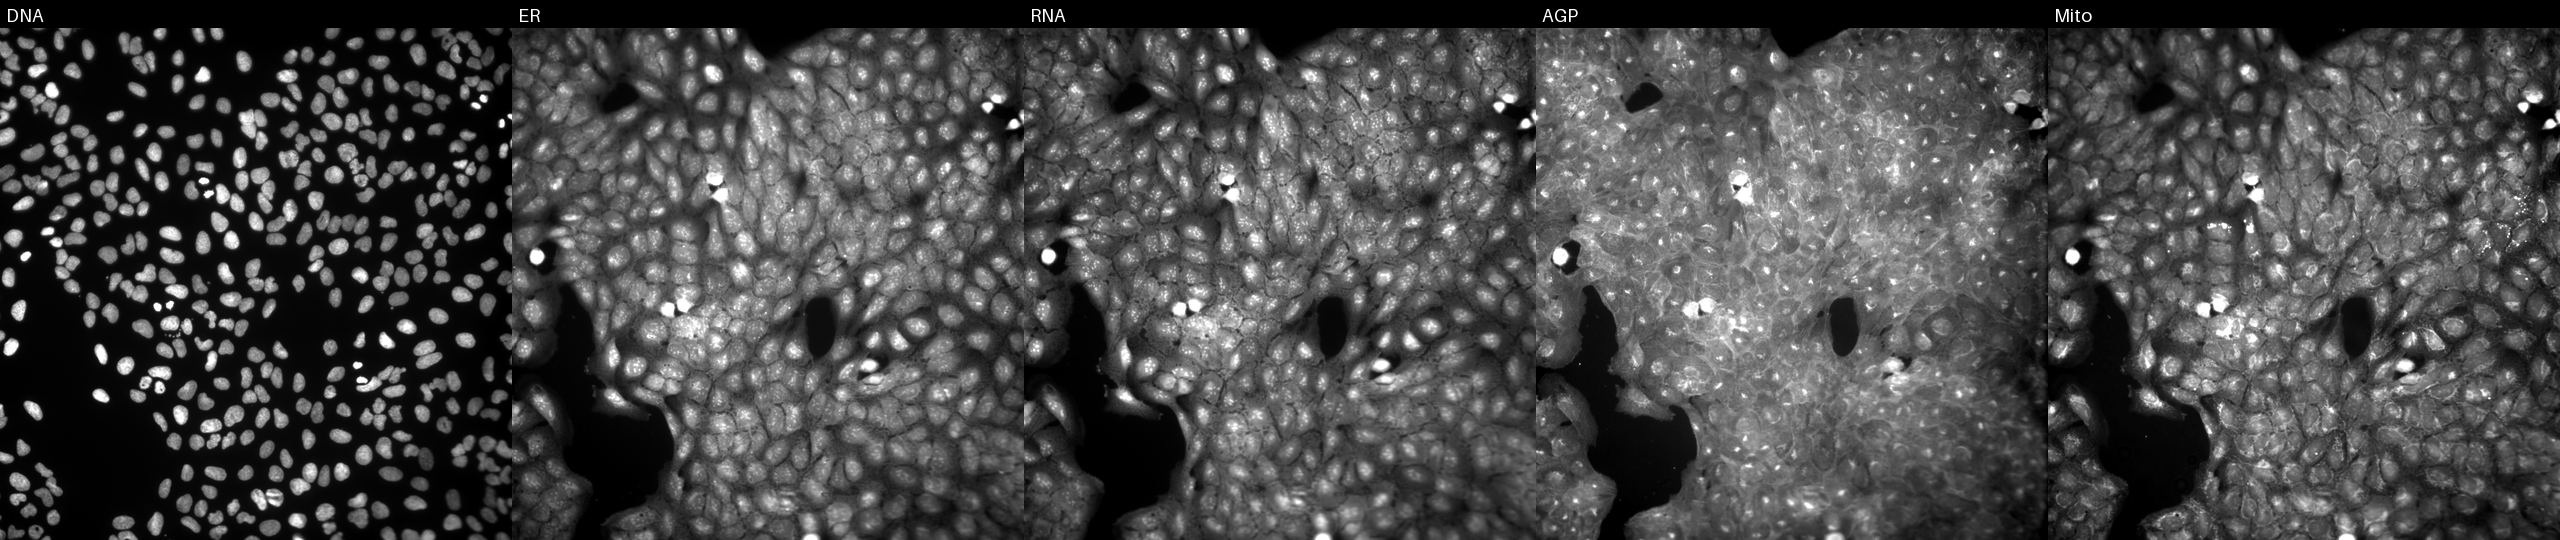
From left to right: DNA, ER, RNA, AGP, and Mito. U2OS osteosarcoma cells treated with a small-molecule compound (InChIKey TXXCZCPMQLKDCW-UHFFFAOYSA-N). Cell Painting assay, JUMP-CP dataset. Source 9, plate GR00003382, well X38.